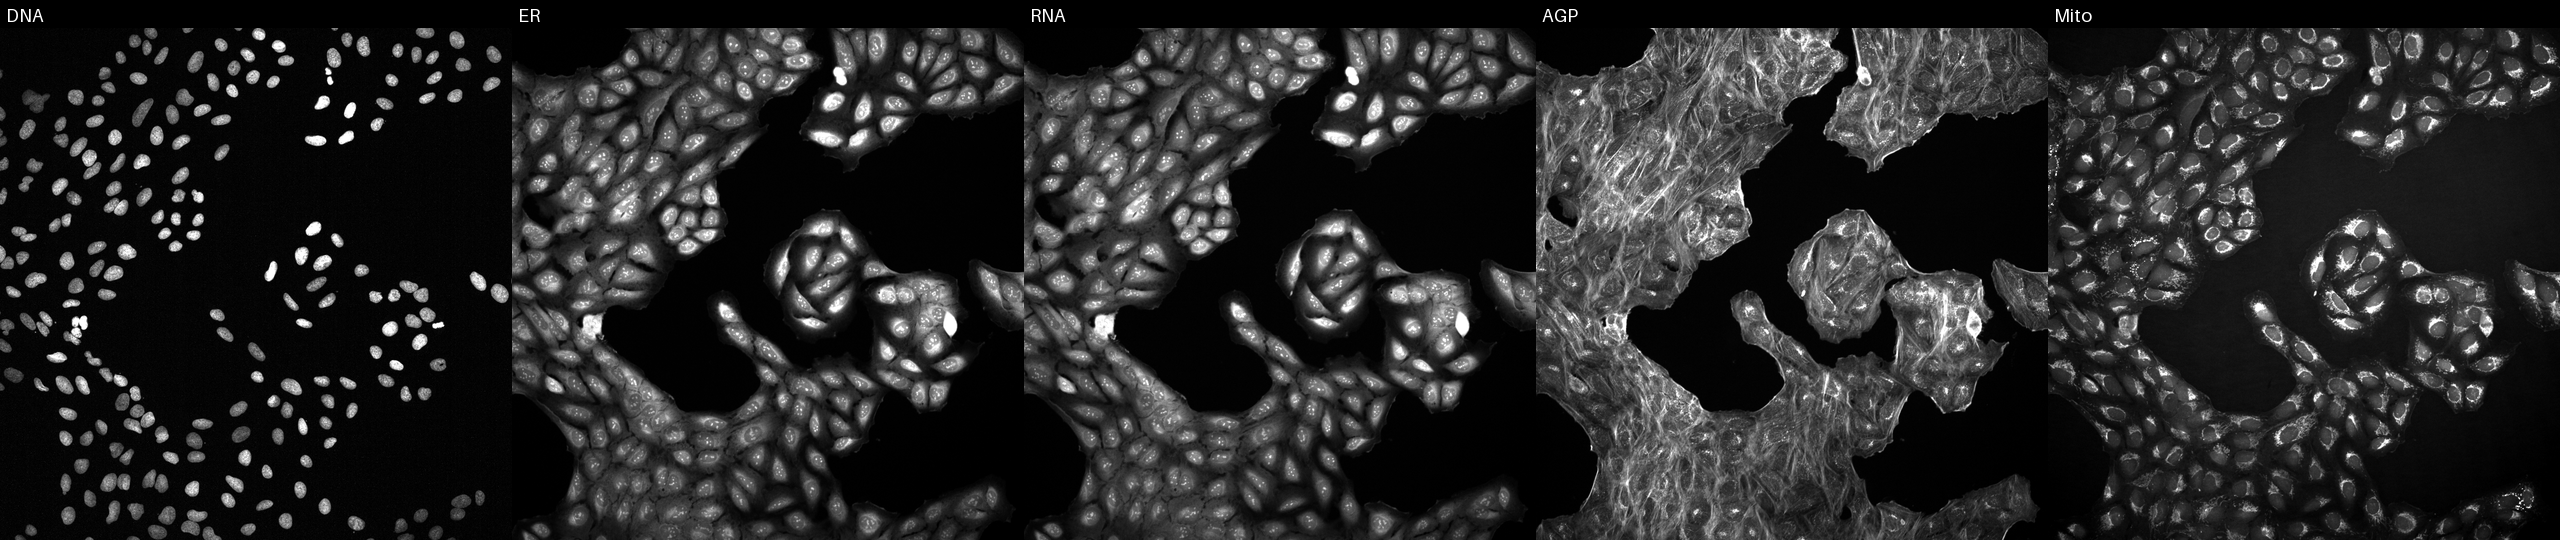
Five-channel Cell Painting image of U2OS cells with an unidentified perturbation (not annotated in JUMP metadata). The five panels, left to right, show DNA, ER, RNA, AGP, and Mito. Source 2, plate 1053601763, well D13.